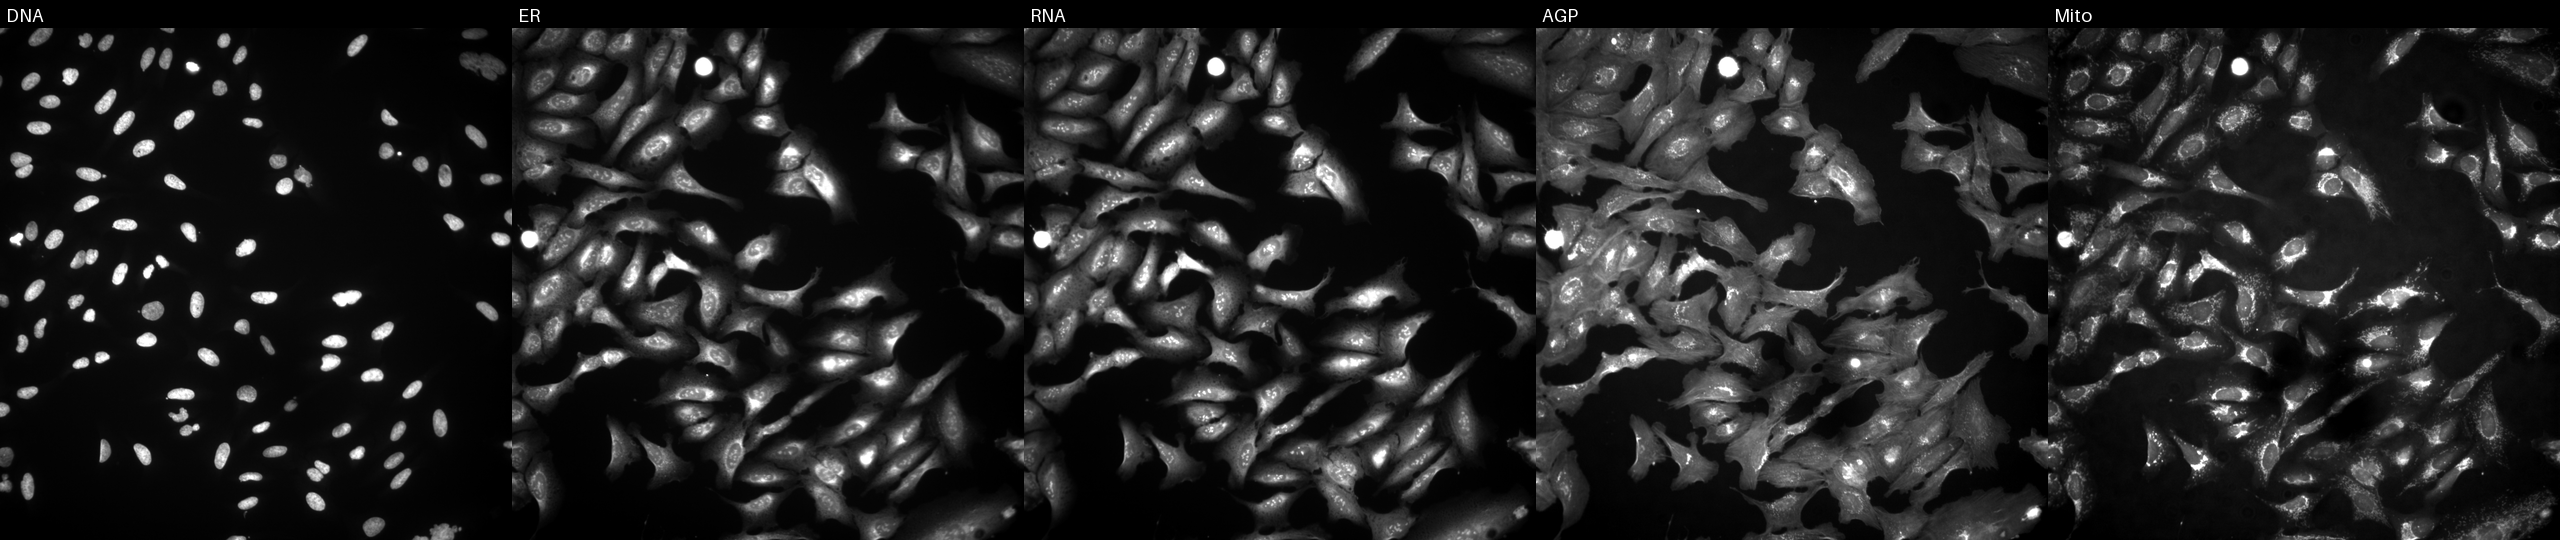
This image strip shows the five Cell Painting channels for a single field of U2OS cells transduced with an ORF construct for CDH9. Channels (left→right): Hoechst 33342, concanavalin A, SYTO 14, phalloidin and WGA, MitoTracker.